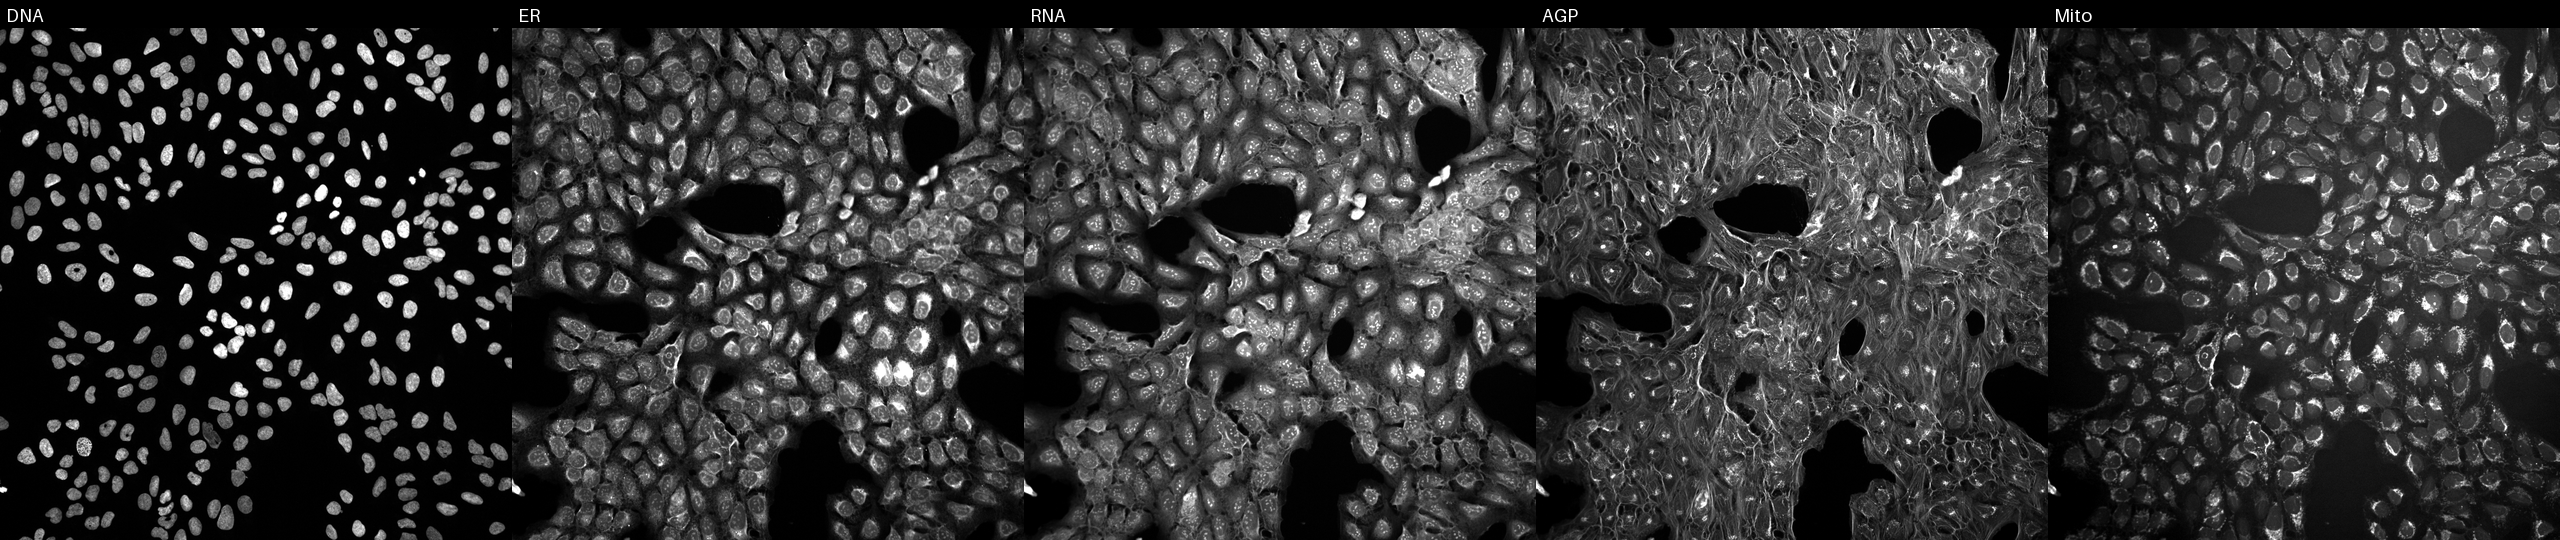
U2OS cells, Cell Painting assay, exposed to a small-molecule compound (InChIKey IDQIHIKTPQWENI-UHFFFAOYSA-N) [SMILES: O=C(NCc1cncc(N2CCCC2=O)c1)NCc1cccs1]. From left to right: Hoechst 33342, concanavalin A, SYTO 14, phalloidin and WGA, MitoTracker. Each panel is percentile-stretched 16-bit fluorescence.